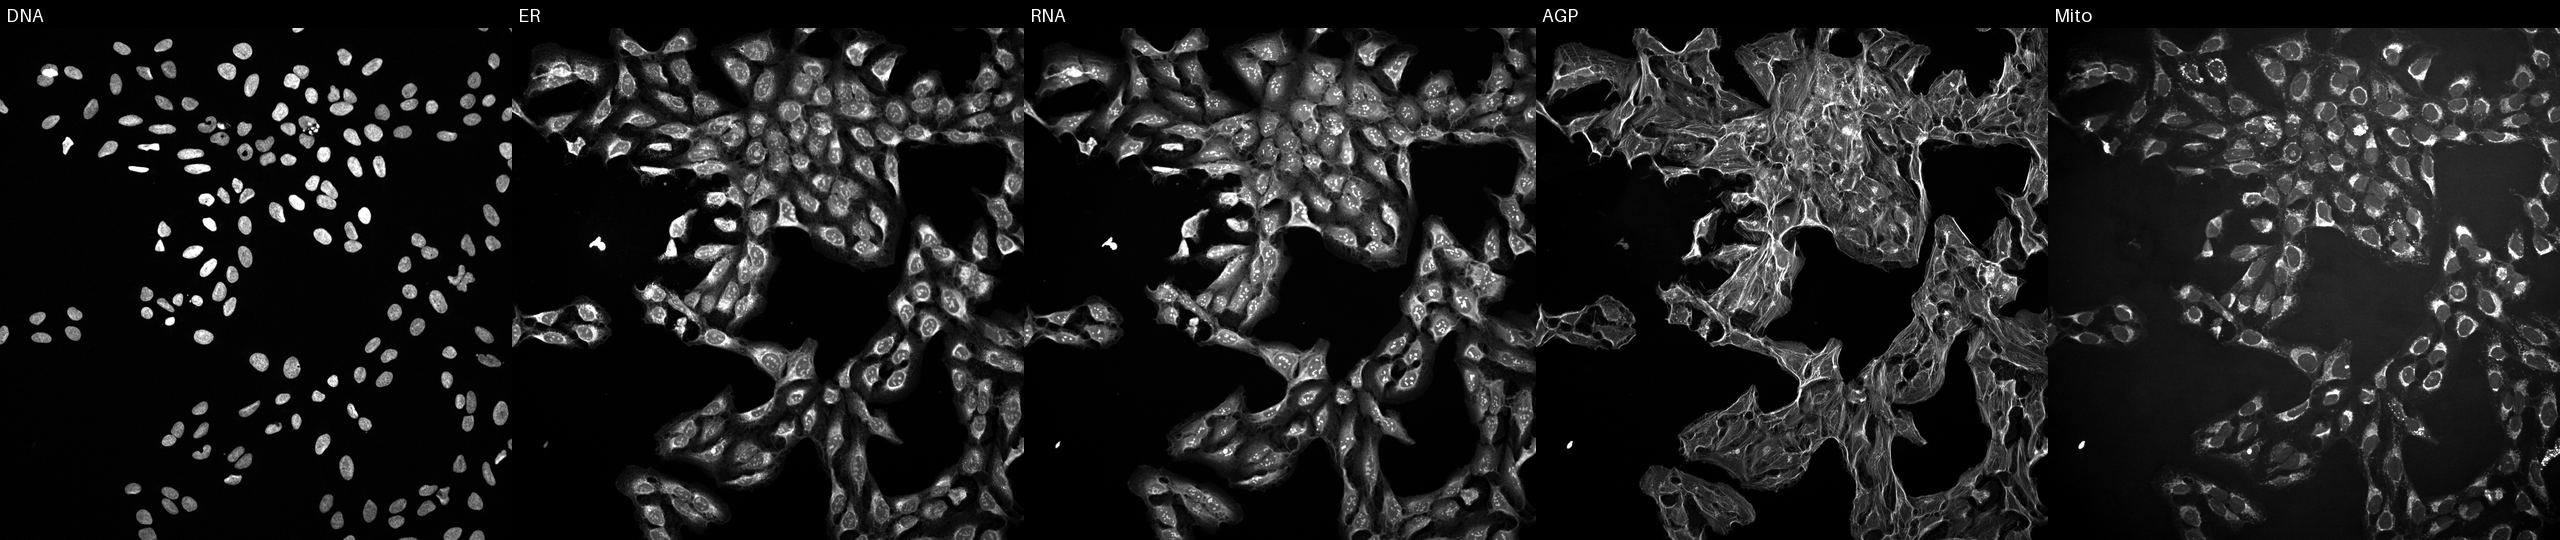
This image strip shows the five Cell Painting channels for a single field of U2OS cells perturbed with a small-molecule compound (InChIKey SVMHYHIZWOJKDL-UHFFFAOYSA-N) (JUMP id JCP2022_085892). The five panels, left to right, show DNA (nuclei); ER (endoplasmic reticulum); RNA (nucleoli and cytoplasmic RNA); AGP (actin cytoskeleton, Golgi, and plasma membrane); Mito (mitochondria).